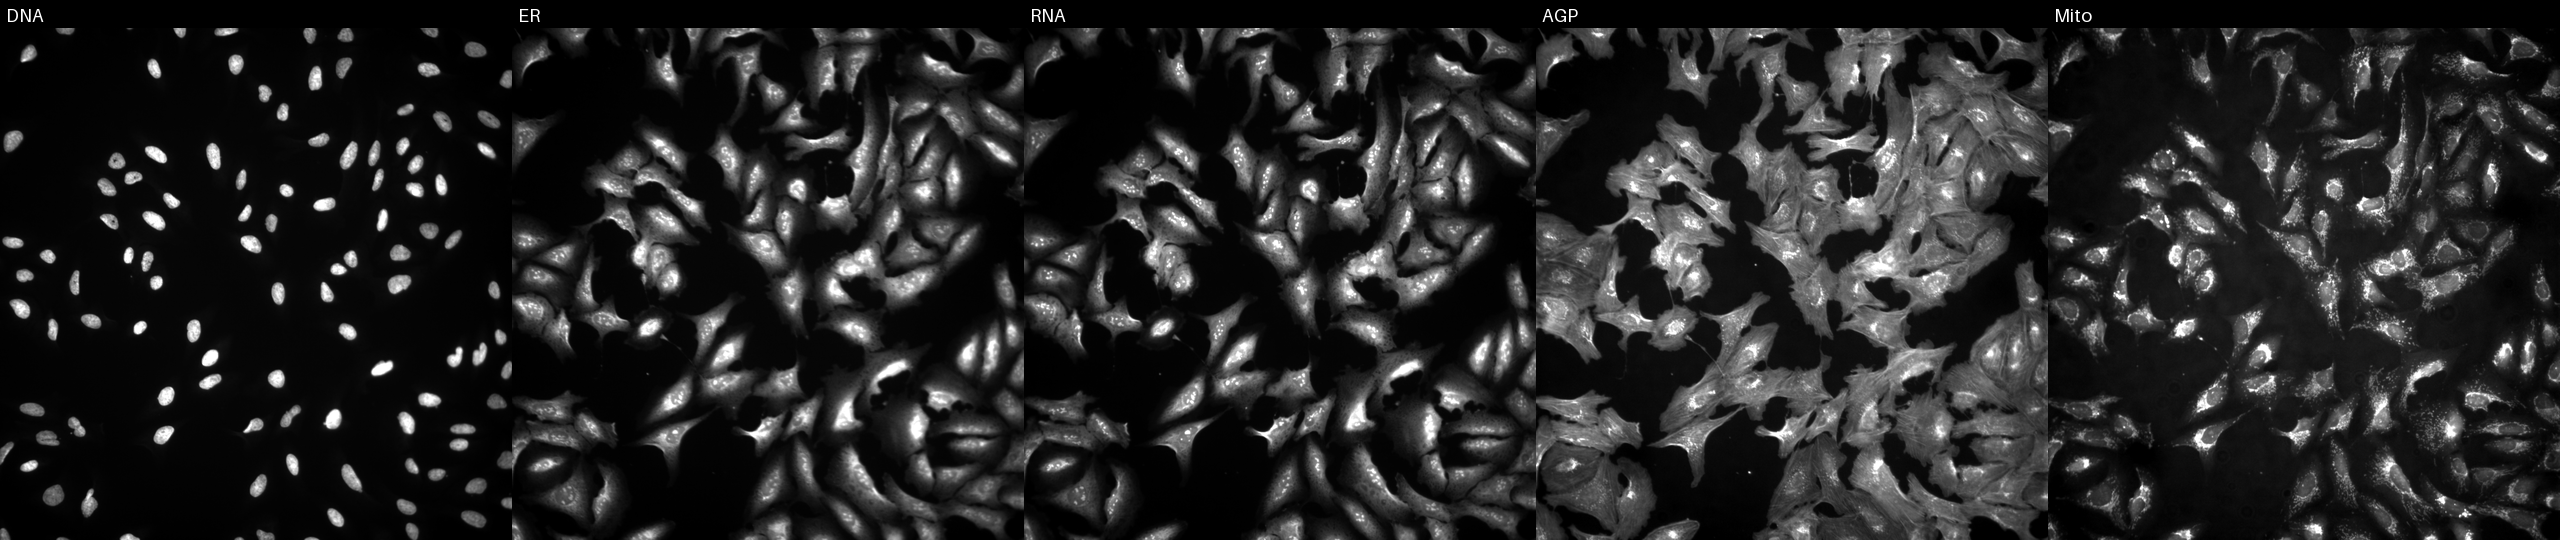
This image strip shows the five Cell Painting channels for a single field of U2OS cells transduced with an ORF construct for CSAG3 (JUMP id JCP2022_905360). From left to right: DNA, ER, RNA, AGP, and Mito.